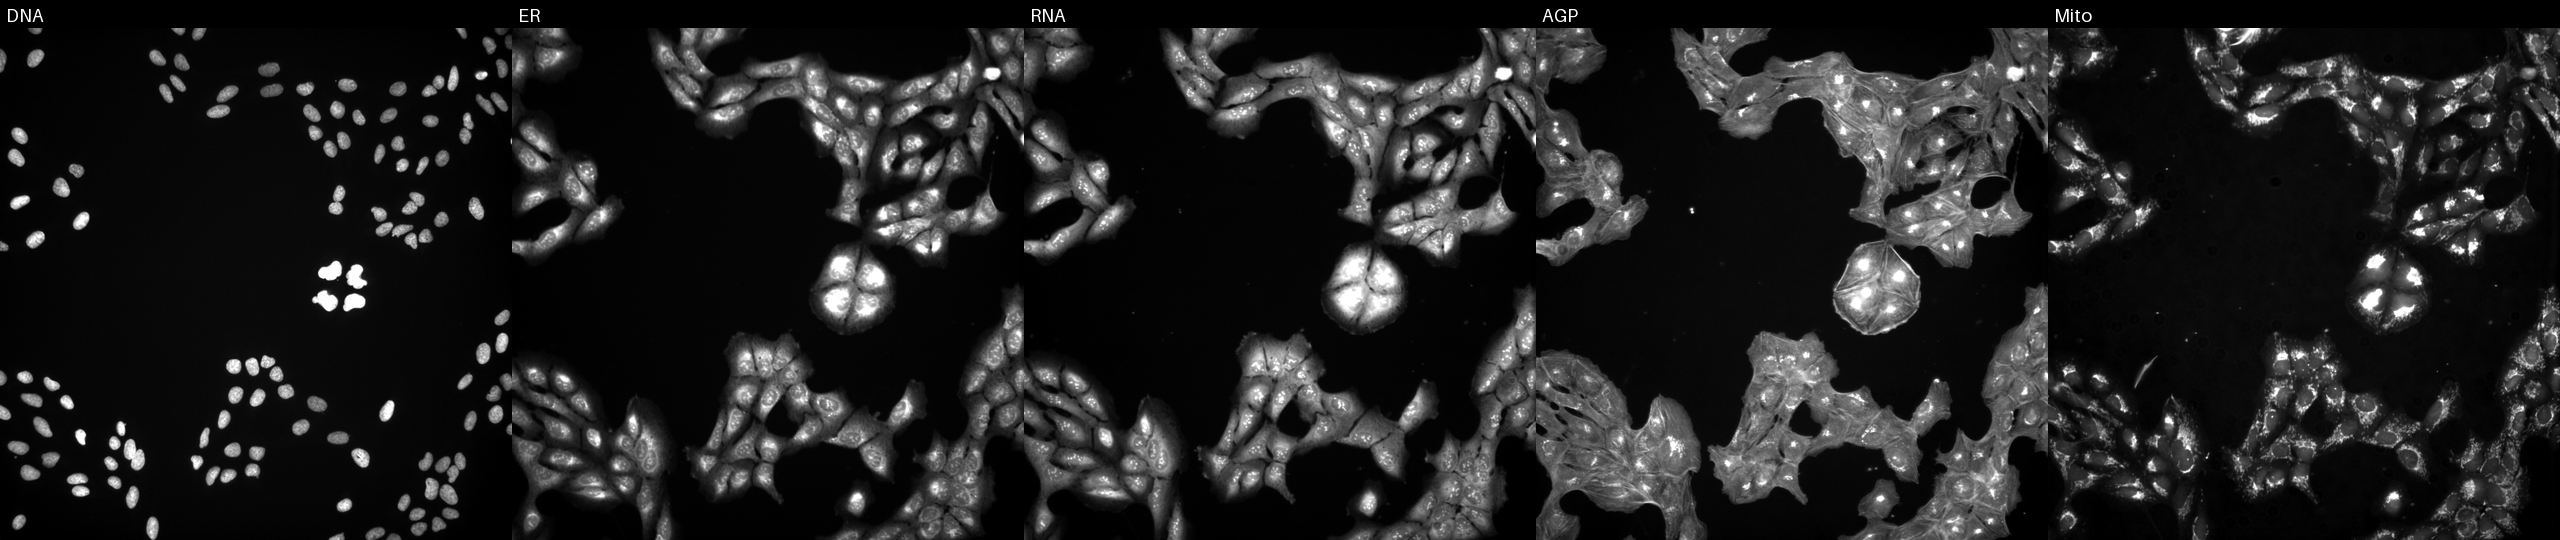
This image strip shows the five Cell Painting channels for a single field of U2OS cells perturbed with a small-molecule compound [SMILES: CCc1ccccc1NC(=O)c1cnc2n(c1=O)CCS2] (JUMP id JCP2022_042338). Panels show, left to right, DNA, ER, RNA, AGP, and Mito. Source 3, plate BR5867b3, well B22.